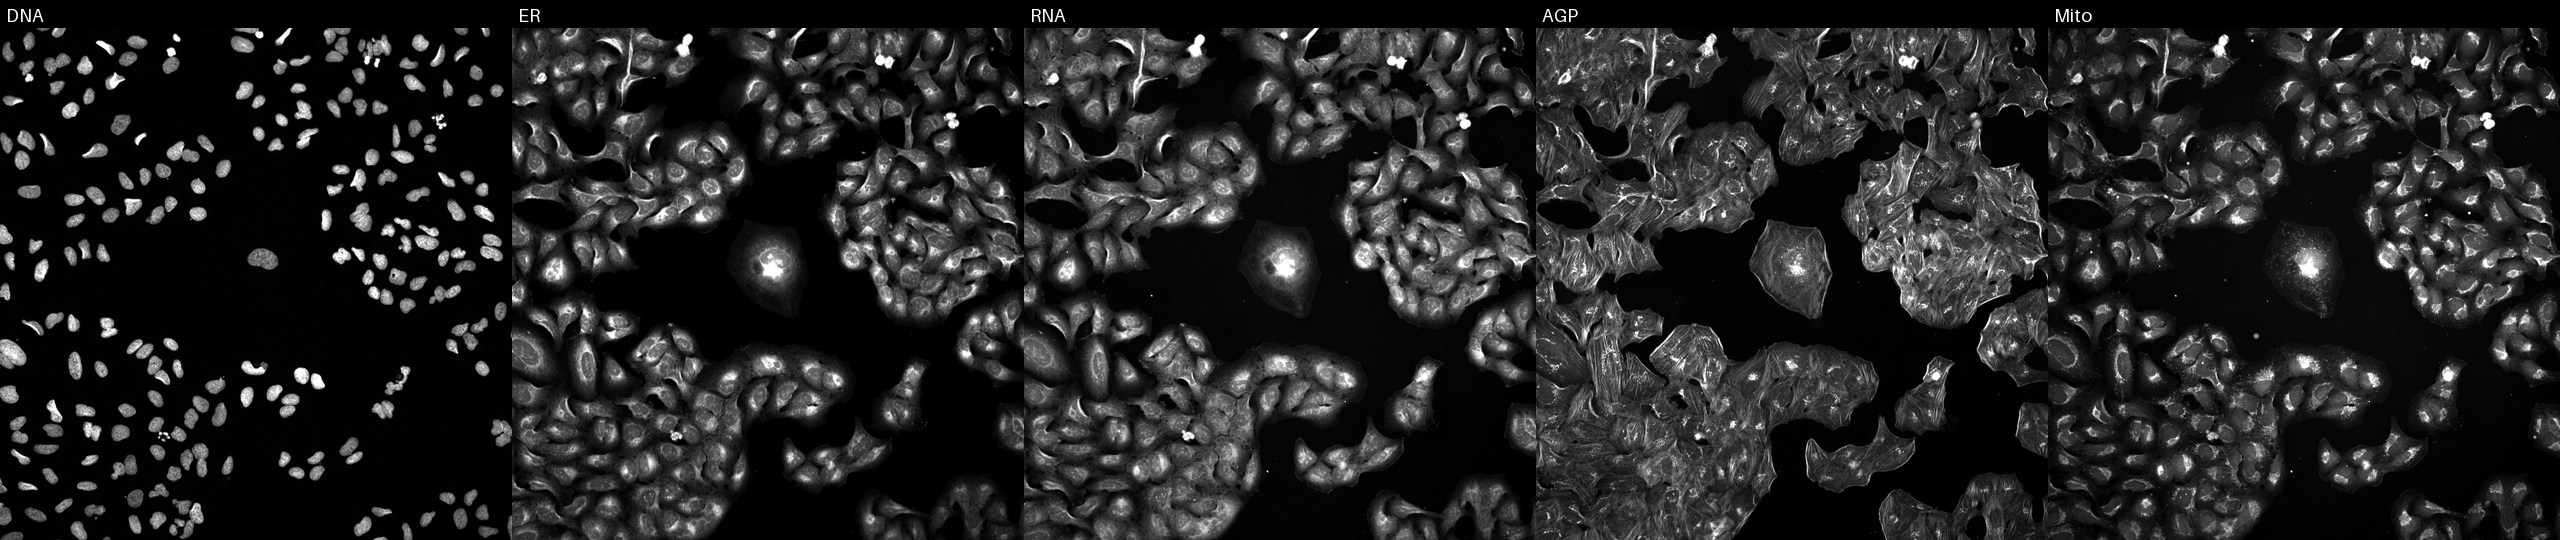
High-content fluorescence microscopy (Cell Painting). Cell line: U2OS. Perturbation: treated with NVS-PAK1-1 (positive-control compound) (JUMP id JCP2022_064022). From left to right: DNA, ER, RNA, AGP, and Mito.